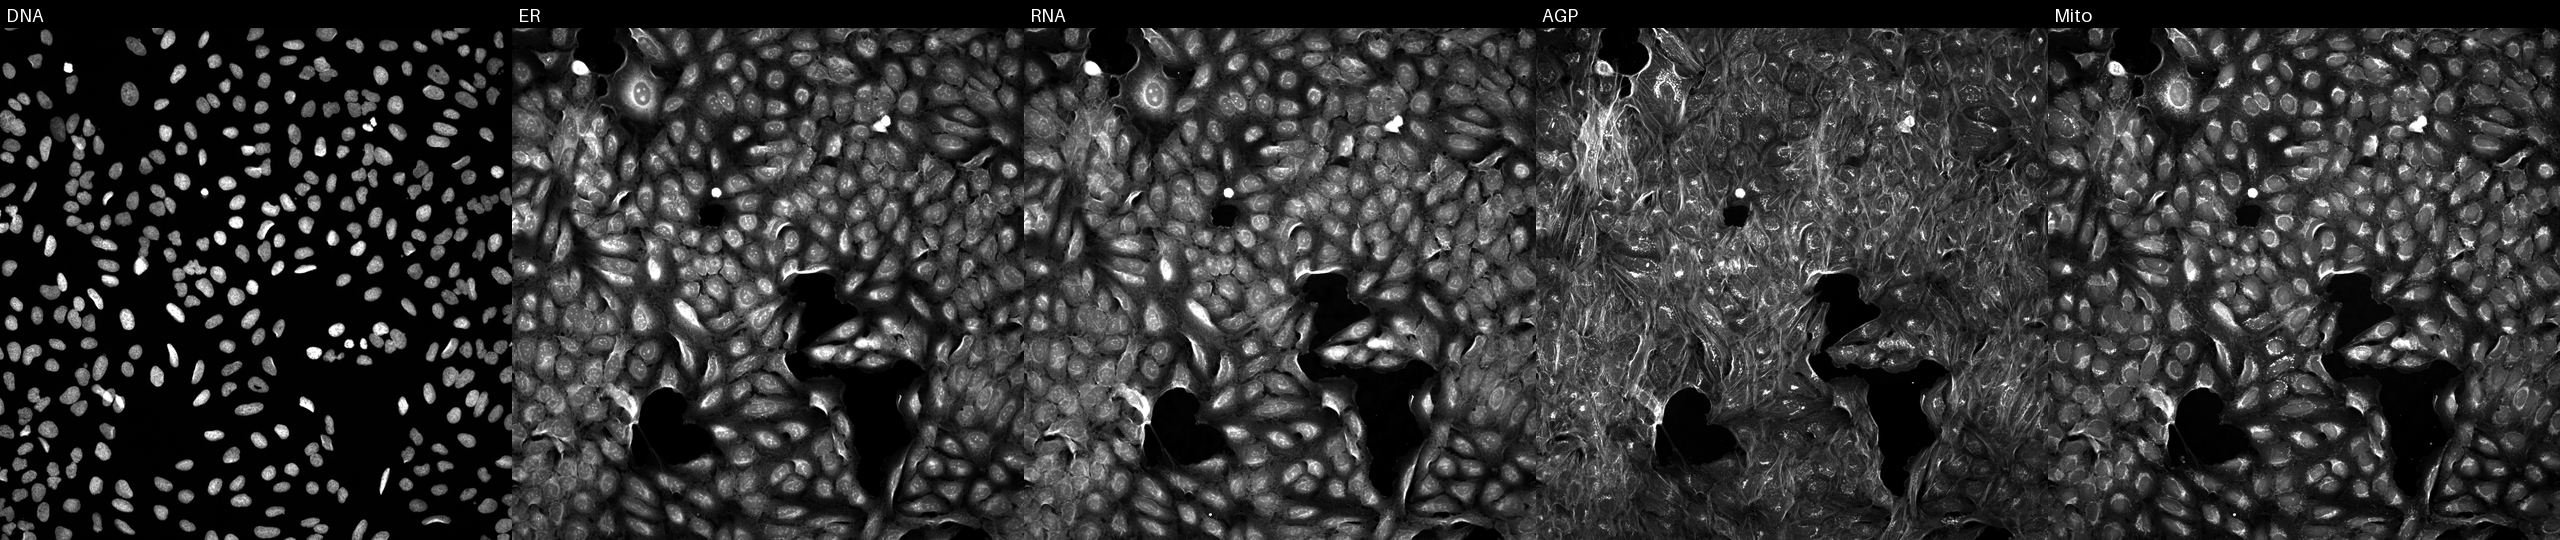
Five-channel Cell Painting image of U2OS cells exposed to a small-molecule compound (JUMP id JCP2022_061279). Panels show, left to right, DNA (nuclei); ER (endoplasmic reticulum); RNA (nucleoli and cytoplasmic RNA); AGP (actin cytoskeleton, Golgi, and plasma membrane); Mito (mitochondria). Source 5, plate APTJUM105, well N05.